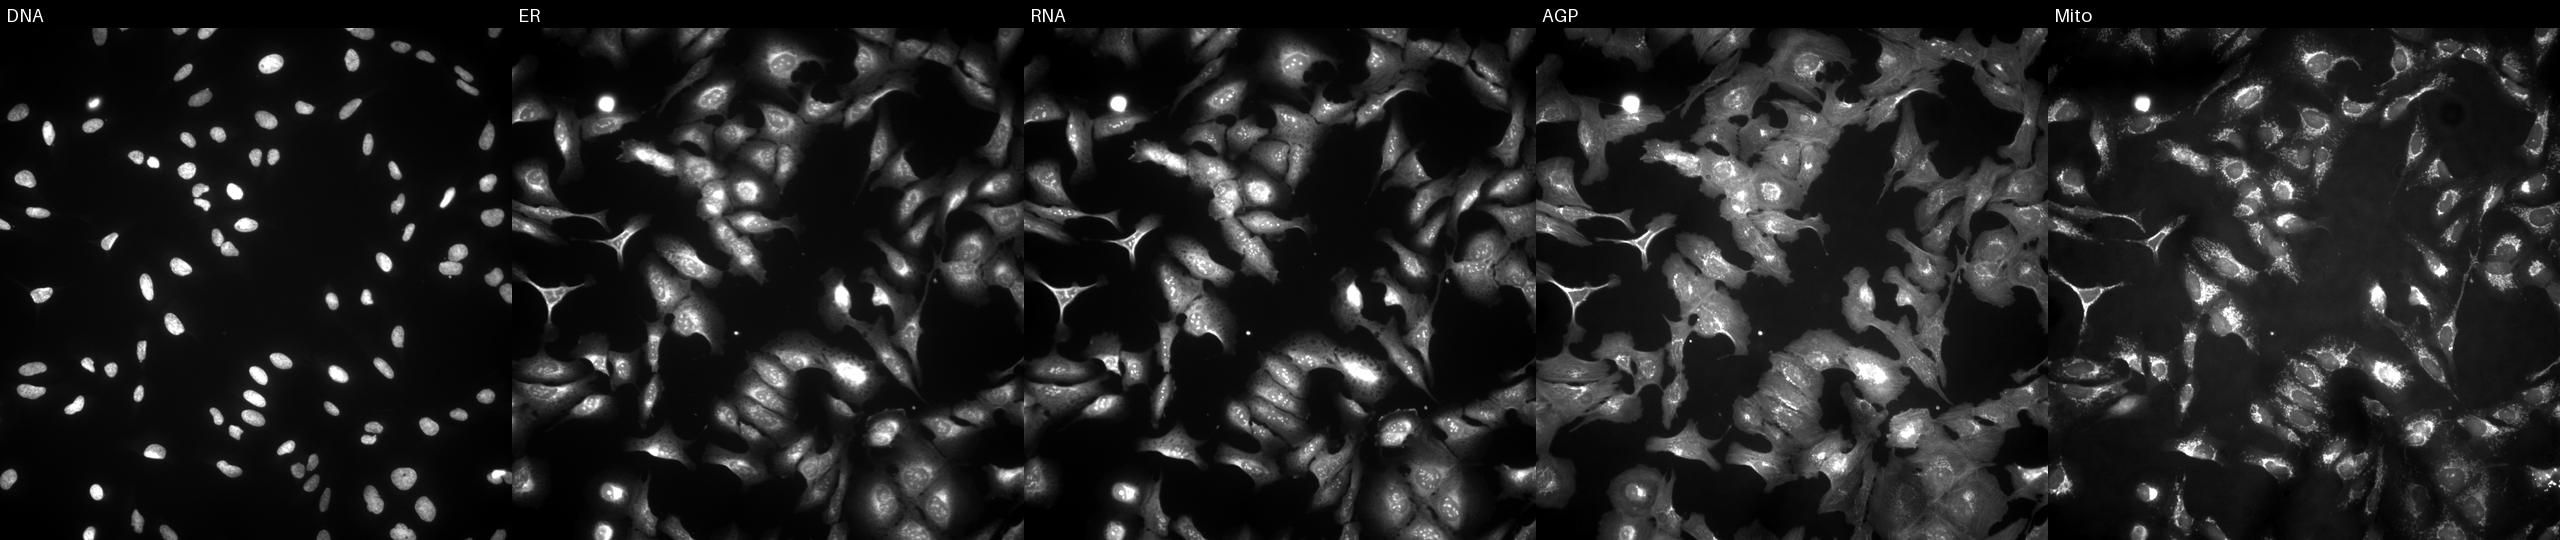
Five-channel Cell Painting image of U2OS cells with NOLC1 overexpressed (ORF) (JUMP id JCP2022_910585). From left to right: Hoechst 33342, concanavalin A, SYTO 14, phalloidin and WGA, MitoTracker. Source 4, plate BR00123506, well C20.